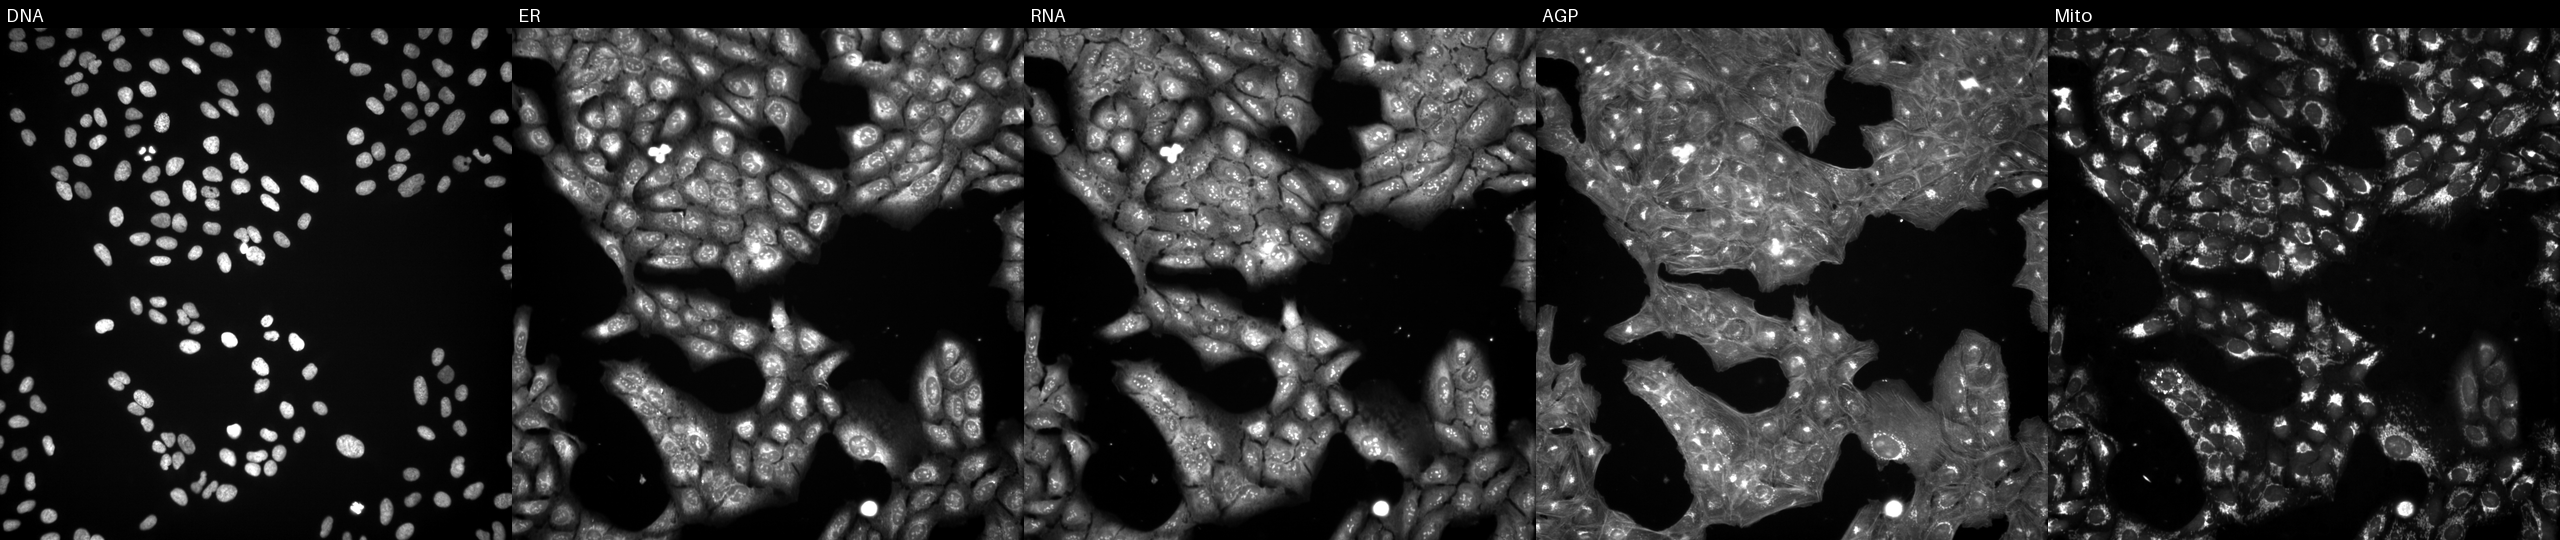
JUMP Cell Painting — COMPOUND plate. U2OS cells in an empty control well (no perturbation) (JUMP id JCP2022_999999). Channels (left→right): DNA, ER, RNA, AGP, and Mito.